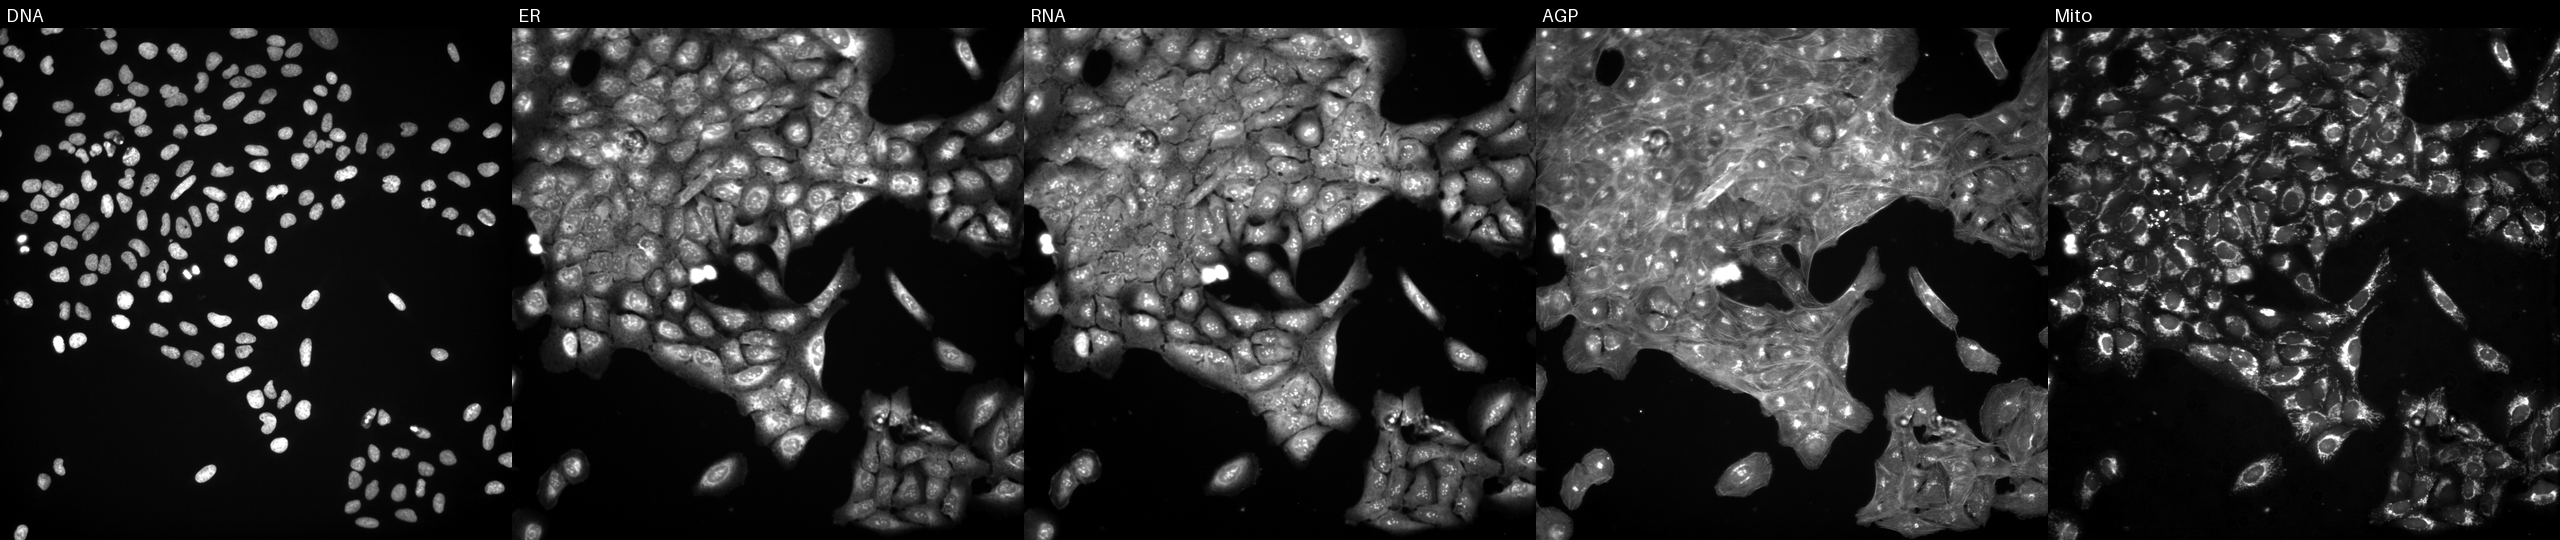
High-content fluorescence microscopy (Cell Painting). Cell line: U2OS. Perturbation: perturbed with a small-molecule compound (InChIKey ZKEYHEBYOUWRQZ-UHFFFAOYSA-N) [SMILES: CN(C)c1ccnc2sc3c(=O)[nH]cnc3c12]. From left to right: Hoechst 33342, concanavalin A, SYTO 14, phalloidin and WGA, MitoTracker.